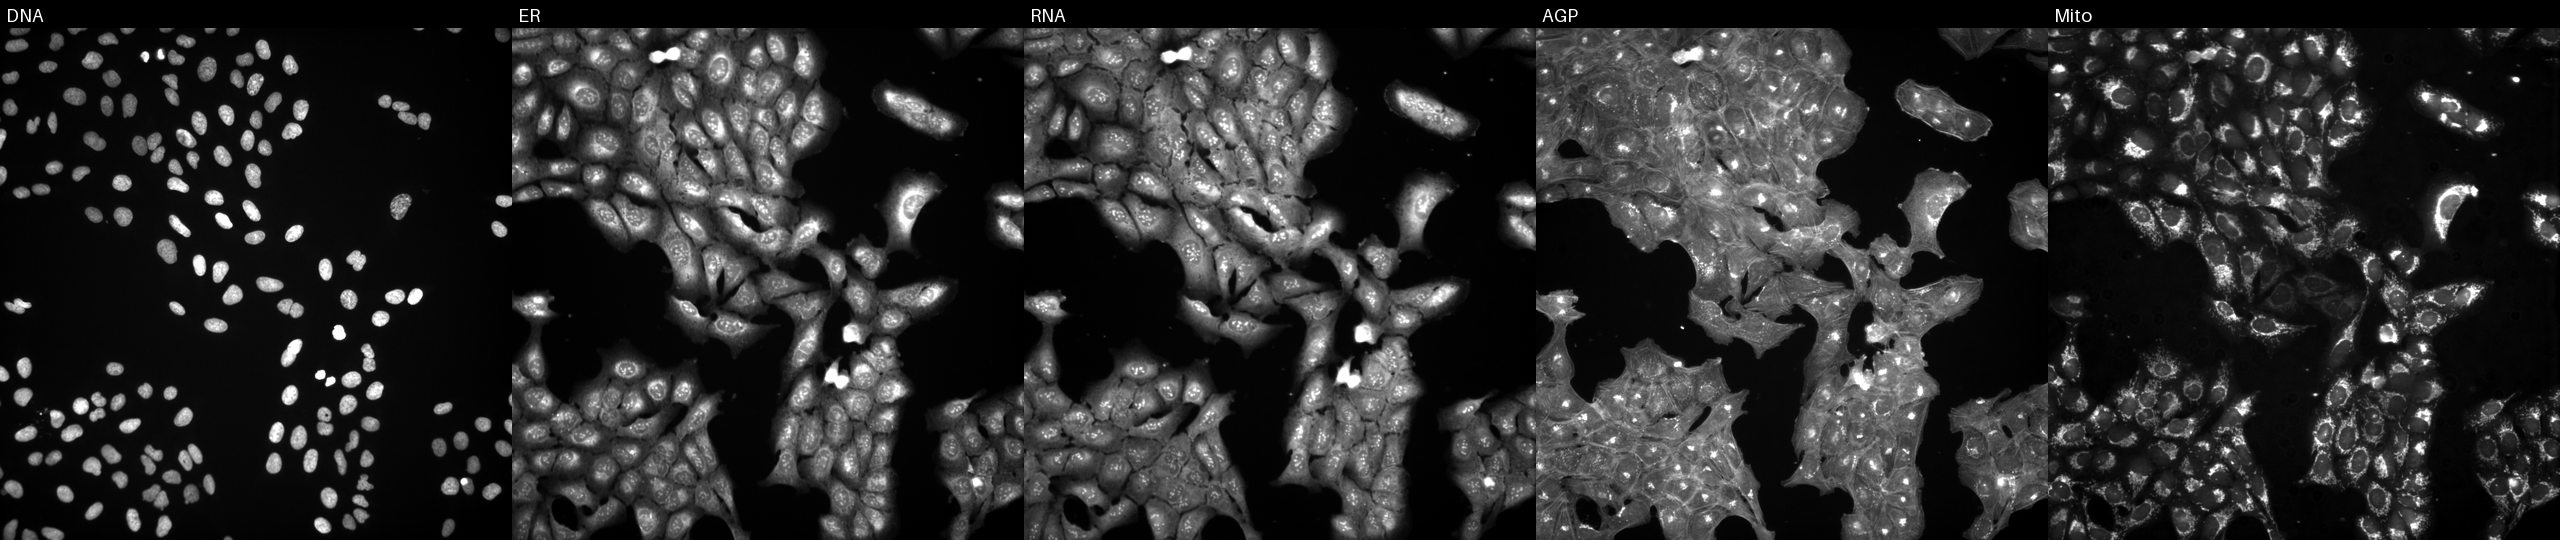
This image strip shows the five Cell Painting channels for a single field of U2OS cells perturbed with a small-molecule compound (JUMP id JCP2022_045654). Panels show, left to right, DNA (nuclei); ER (endoplasmic reticulum); RNA (nucleoli and cytoplasmic RNA); AGP (actin cytoskeleton, Golgi, and plasma membrane); Mito (mitochondria).